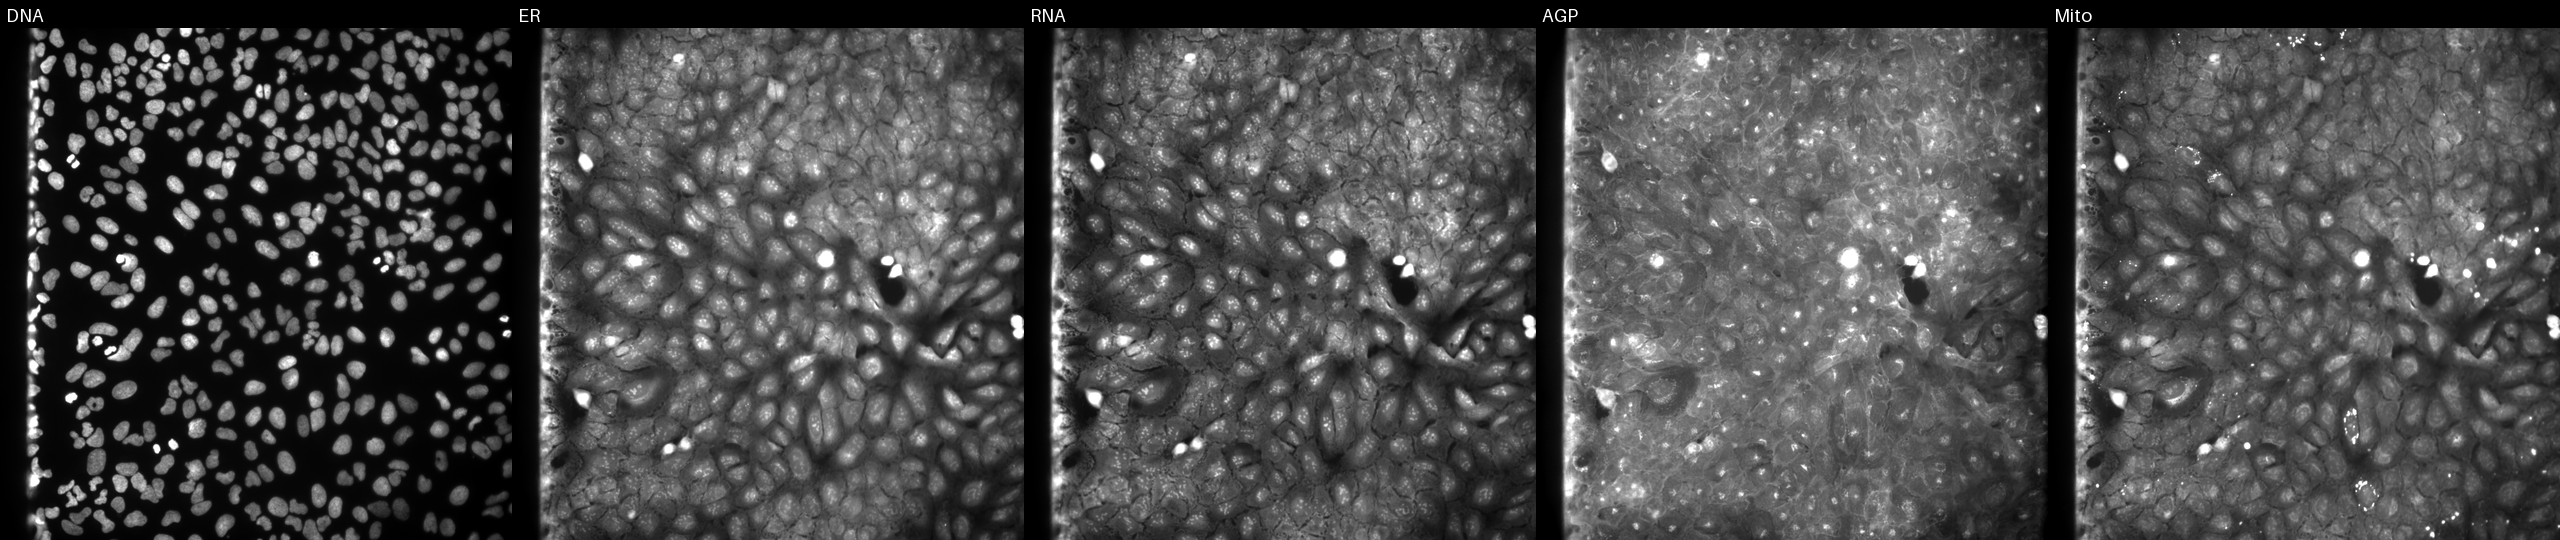
JUMP Cell Painting — COMPOUND plate. U2OS cells perturbed with a small-molecule compound (InChIKey NKDSKGSFJSDIIZ-UHFFFAOYSA-N). Channels (left→right): DNA, ER, RNA, AGP, and Mito.